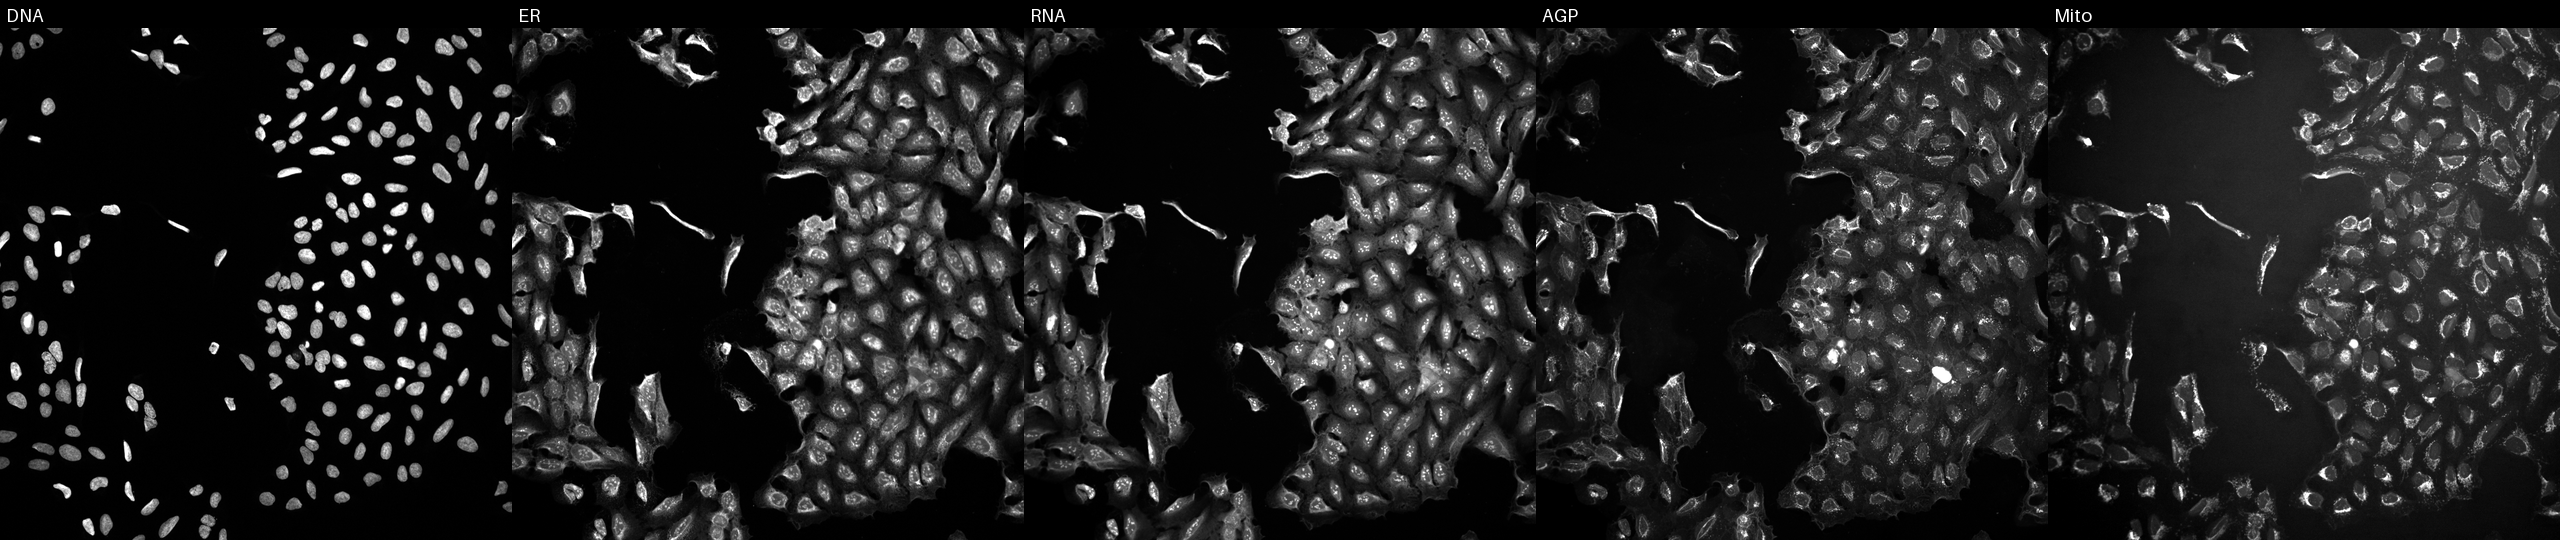
Five-channel Cell Painting image of U2OS cells treated with TC-S-7004 (positive-control compound) (JUMP id JCP2022_012818). The five panels, left to right, show DNA, ER, RNA, AGP, and Mito.